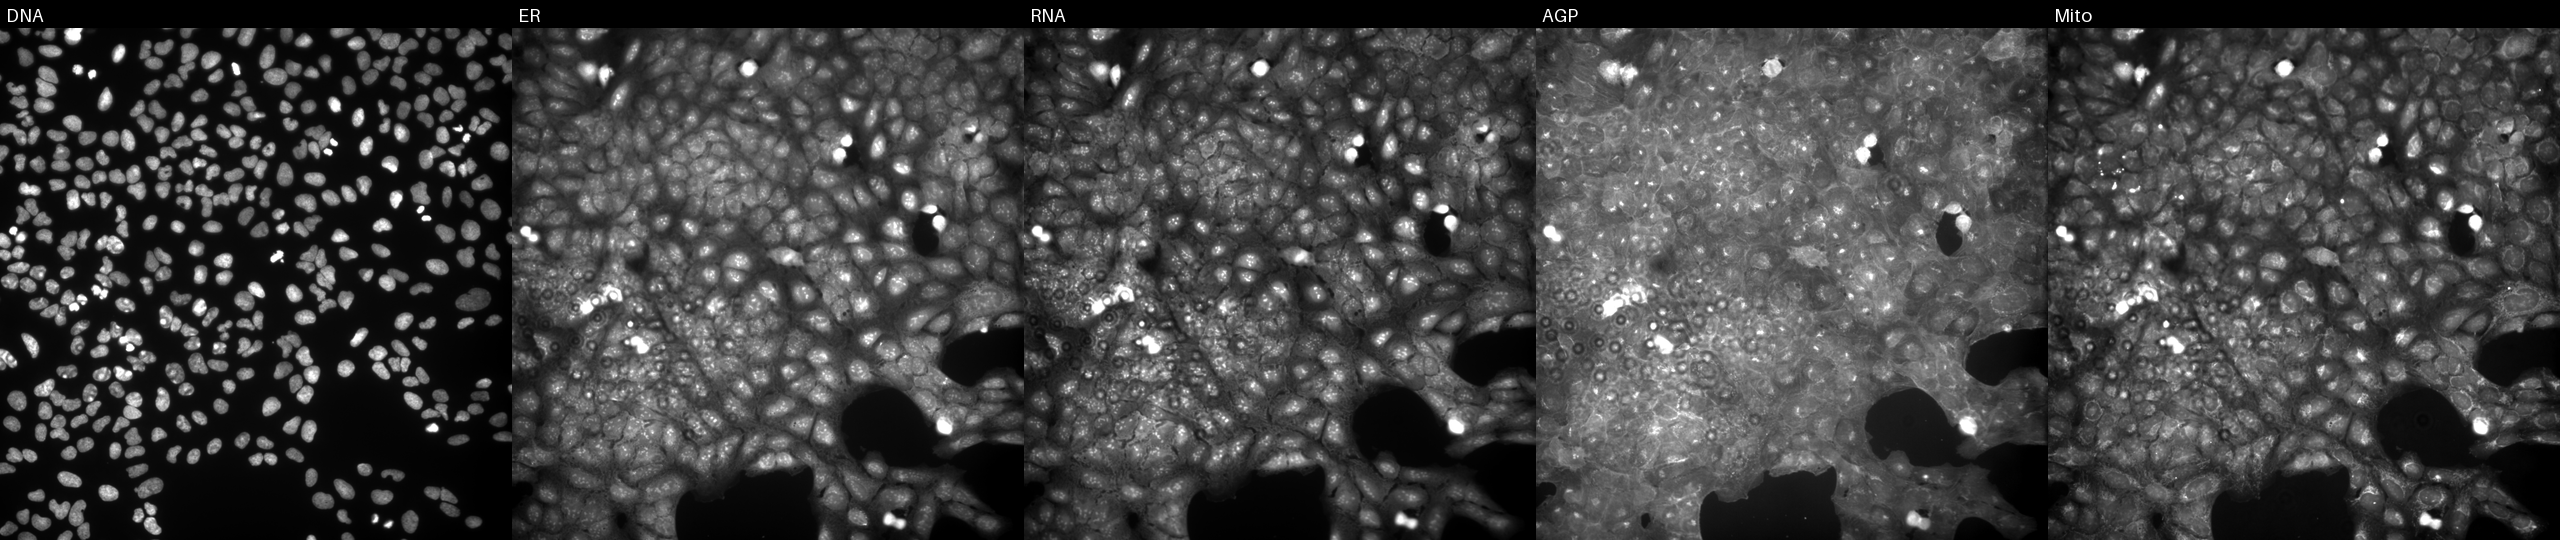
High-content fluorescence microscopy (Cell Painting). Cell line: U2OS. Perturbation: perturbed with a small-molecule compound (InChIKey JSQPGGPPWYPNJG-UHFFFAOYSA-N) (JUMP id JCP2022_041904). Channels (left→right): DNA, ER, RNA, AGP, and Mito.